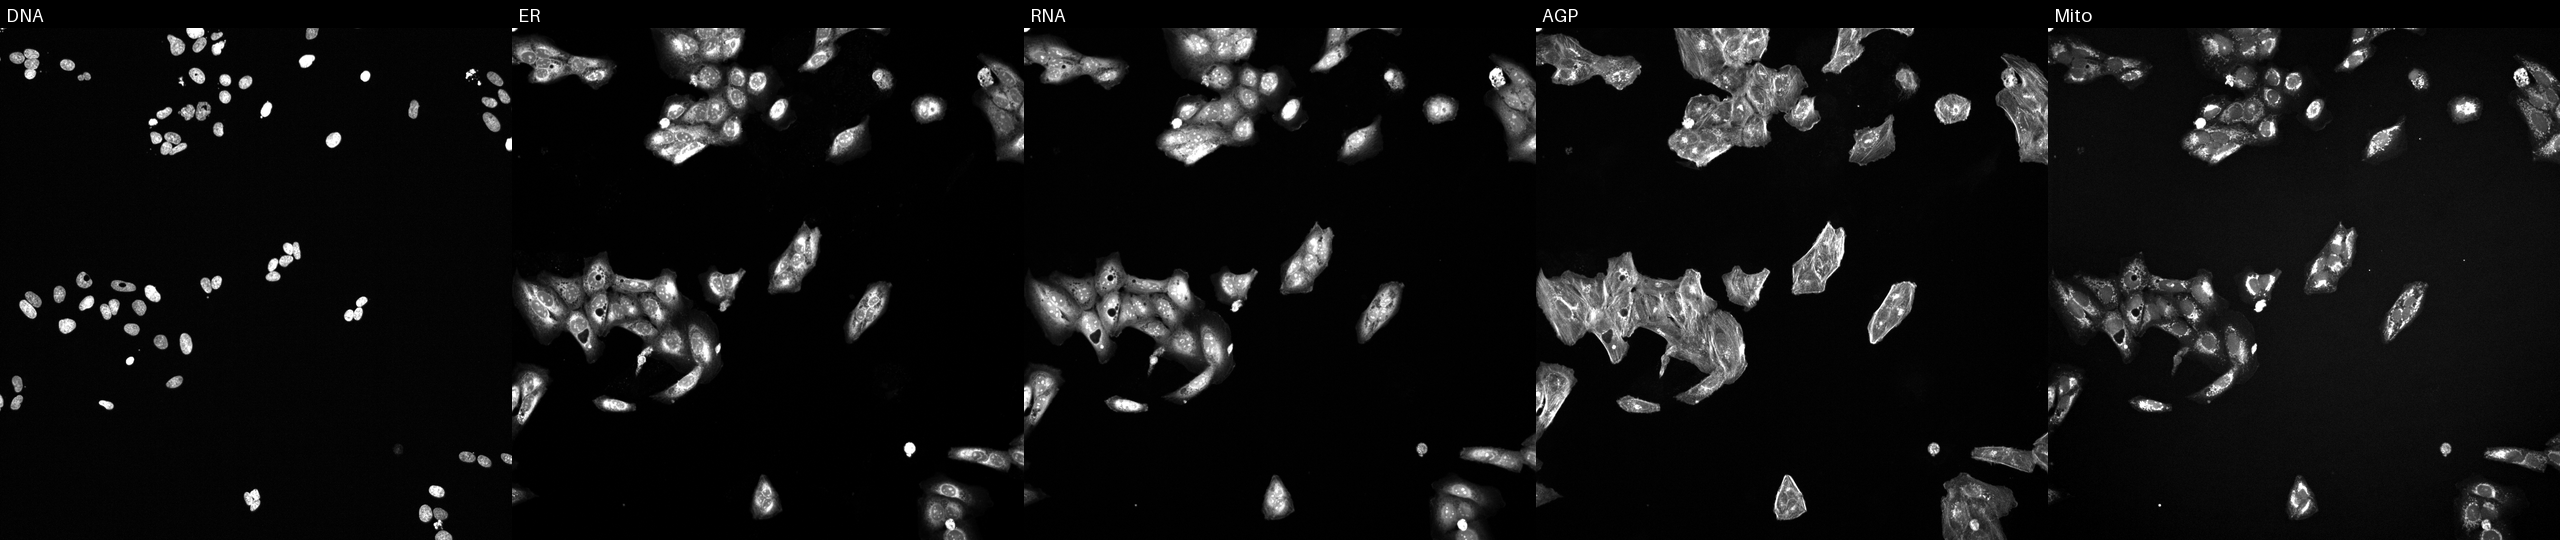
Five-channel Cell Painting image of U2OS cells perturbed with a small-molecule compound (InChIKey SCELLOWTHJGVIC-UHFFFAOYSA-N) [SMILES: CC1CN(CC(=O)Nc2ccc3c(c2)Cc2cccc(-c4cc(=O)cc(N5CCOCC5)o4)c2S3)CC(C)O1]. Panels show, left to right, DNA, ER, RNA, AGP, and Mito.